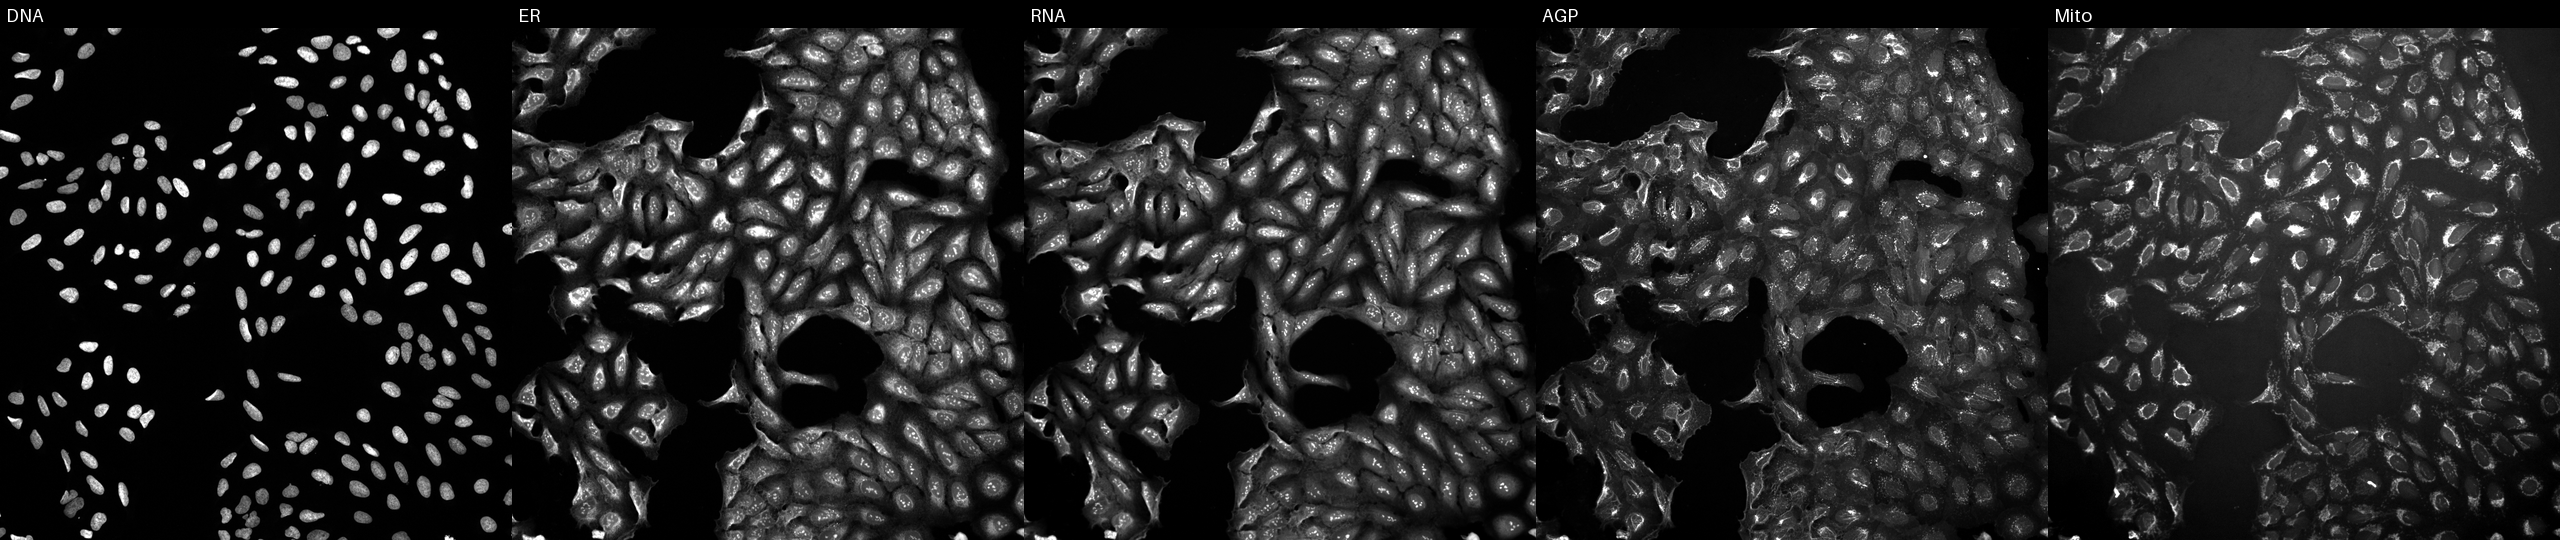
High-content fluorescence microscopy (Cell Painting). Cell line: U2OS. Perturbation: treated with a small-molecule compound (InChIKey ZMUSCGJNJYXJBP-UHFFFAOYSA-N) [SMILES: CC1(C)OC2CC3C4CC=C5CC(=O)C=CC5(C)C4C(O)CC3(C)C2(C(=O)CO)O1] (JUMP id JCP2022_114322). Channels (left→right): DNA, ER, RNA, AGP, and Mito. Source 10, plate Dest210803-153958, well G05.